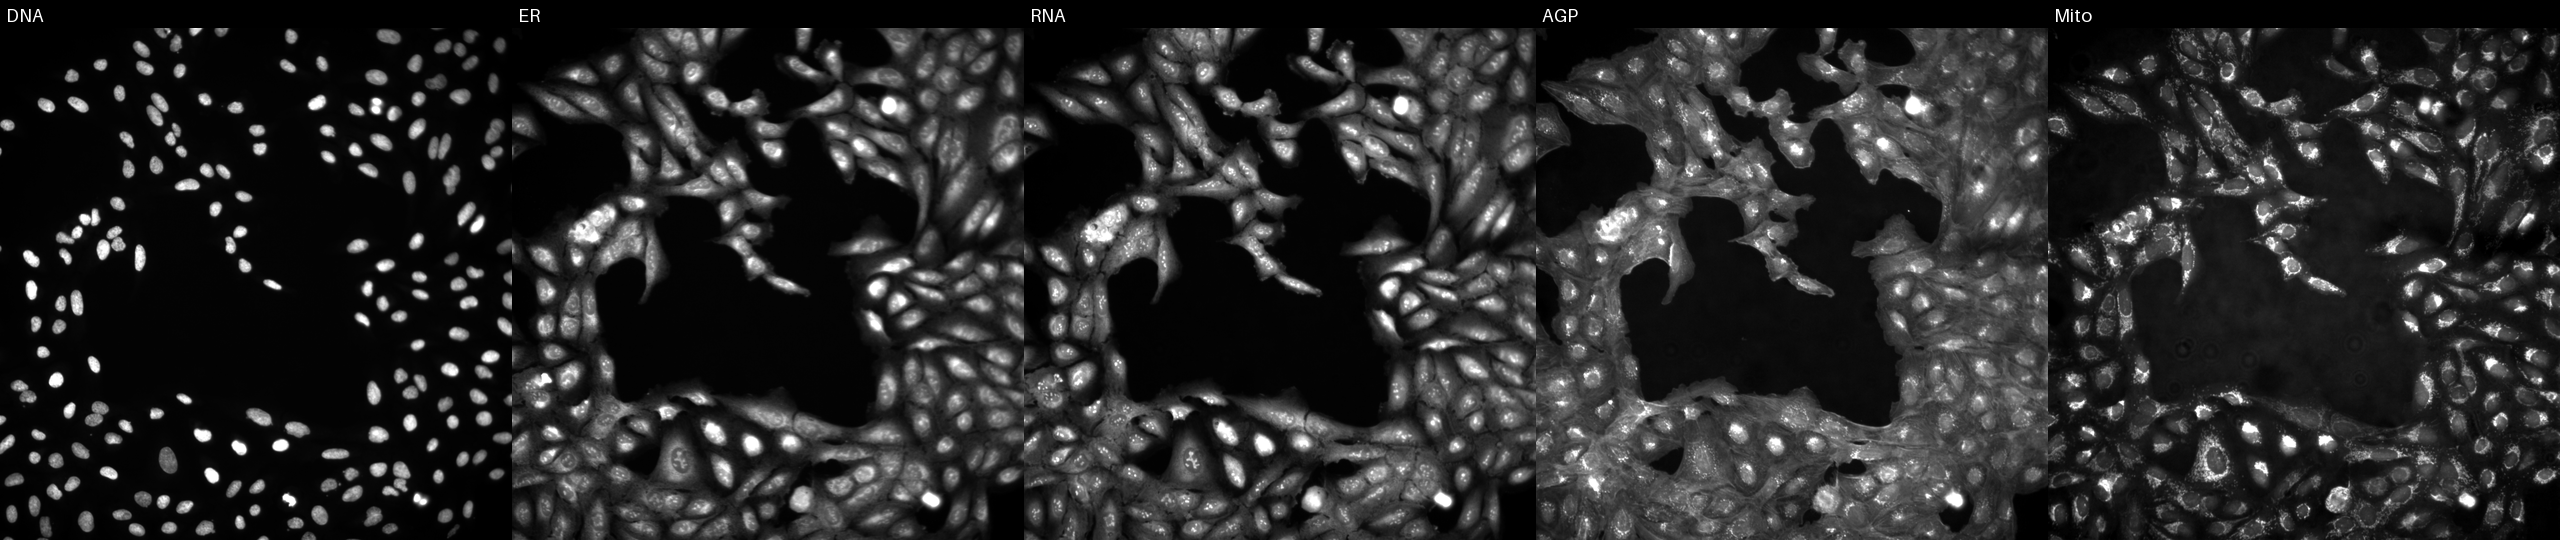
U2OS cells, Cell Painting assay, in an empty control well (no perturbation) (JUMP id JCP2022_999999). The five panels, left to right, show DNA (nuclei); ER (endoplasmic reticulum); RNA (nucleoli and cytoplasmic RNA); AGP (actin cytoskeleton, Golgi, and plasma membrane); Mito (mitochondria). Each panel is percentile-stretched 16-bit fluorescence. Source 4, plate BR00124793, well B20.